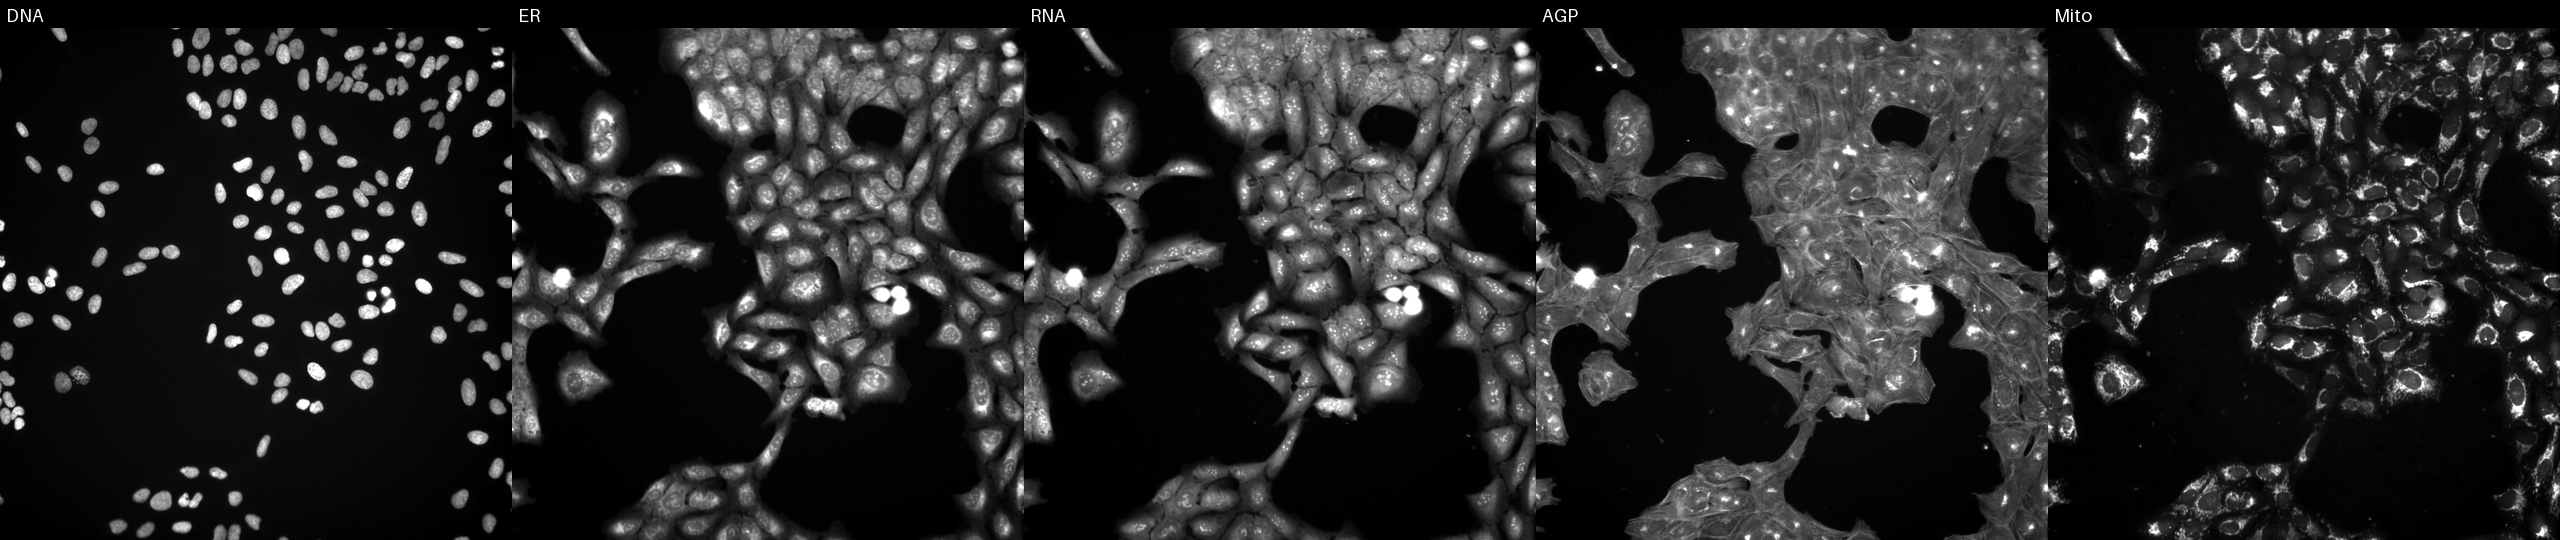
High-content fluorescence microscopy (Cell Painting). Cell line: U2OS. Perturbation: treated with DMSO vehicle only (negative control) (JUMP id JCP2022_033924). Panels show, left to right, Hoechst 33342, concanavalin A, SYTO 14, phalloidin and WGA, MitoTracker. Source 3, plate JCPQC051, well D17.